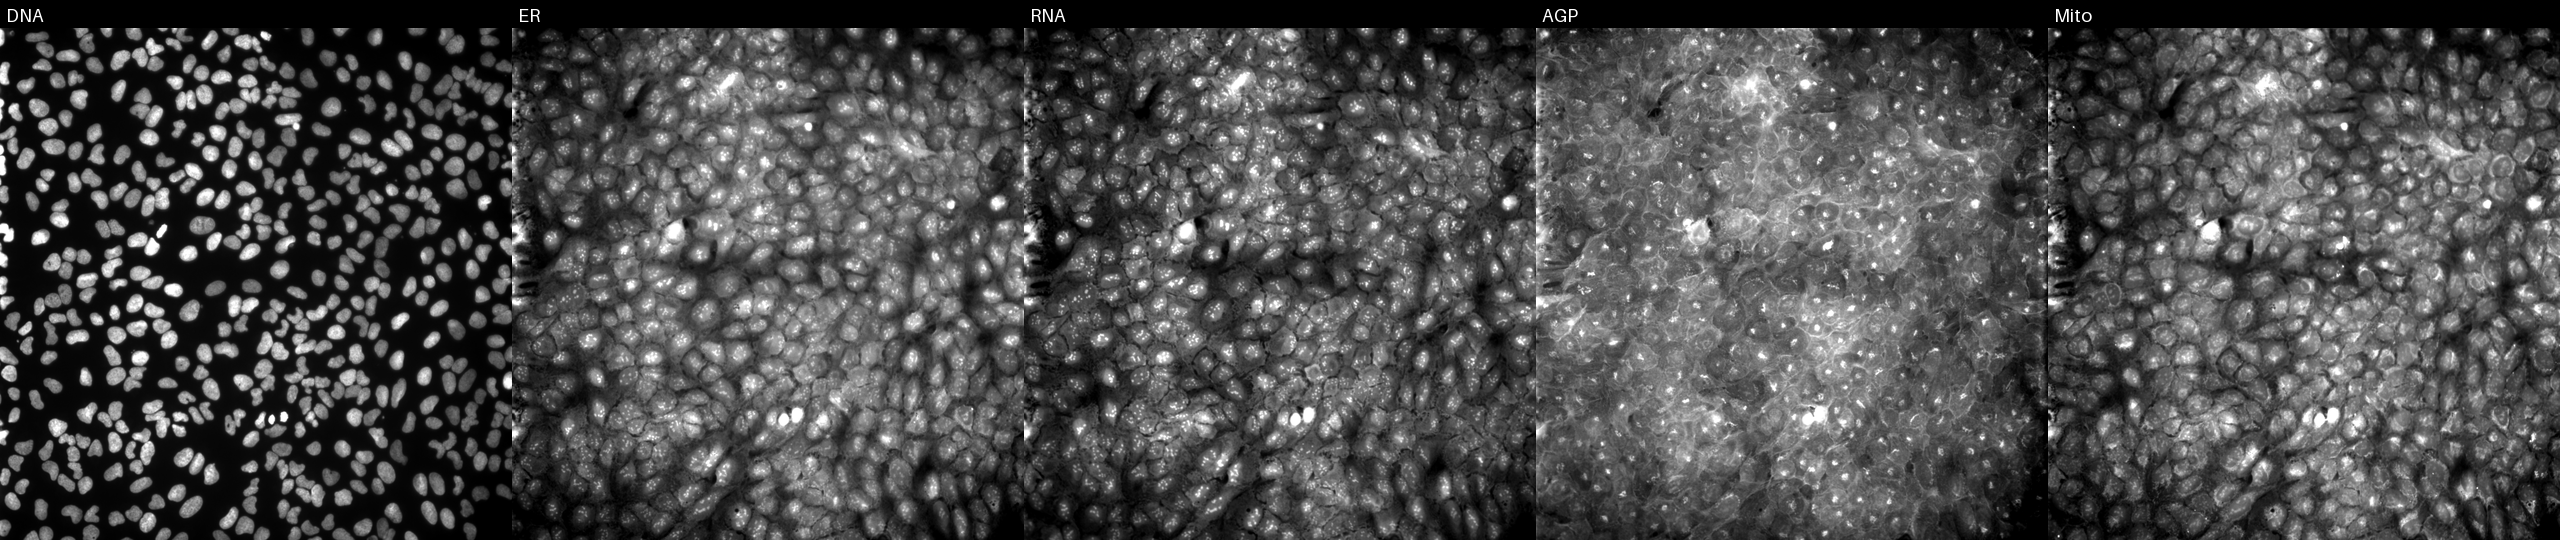
High-content fluorescence microscopy (Cell Painting). Cell line: U2OS. Perturbation: treated with a small-molecule compound (InChIKey KJHZMXQTQKFKML-UHFFFAOYSA-N). Channels (left→right): DNA, ER, RNA, AGP, and Mito. Source 9, plate GR00003381, well R17.